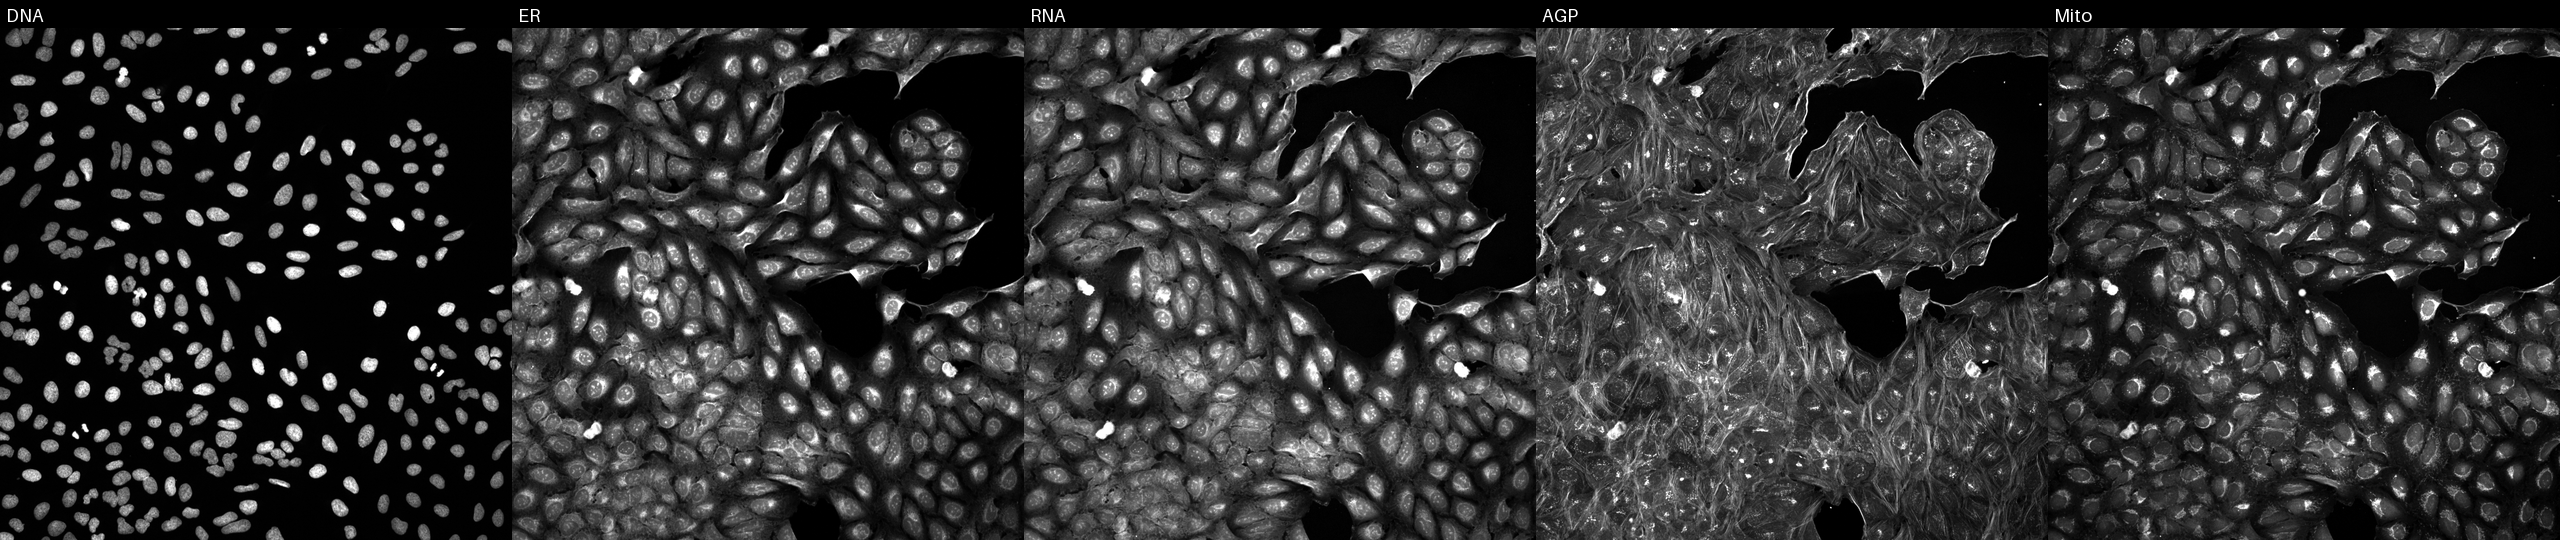
U2OS cells, Cell Painting assay, exposed to a small-molecule compound [SMILES: CCOC(=O)c1cc(C#N)c(N2CCC(C(=O)NS(=O)(=O)Cc3ccccc3)CC2)nc1C] (JUMP id JCP2022_058461). The five panels, left to right, show DNA, ER, RNA, AGP, and Mito. Each panel is percentile-stretched 16-bit fluorescence. Source 5, plate ACPJUM032, well M24.